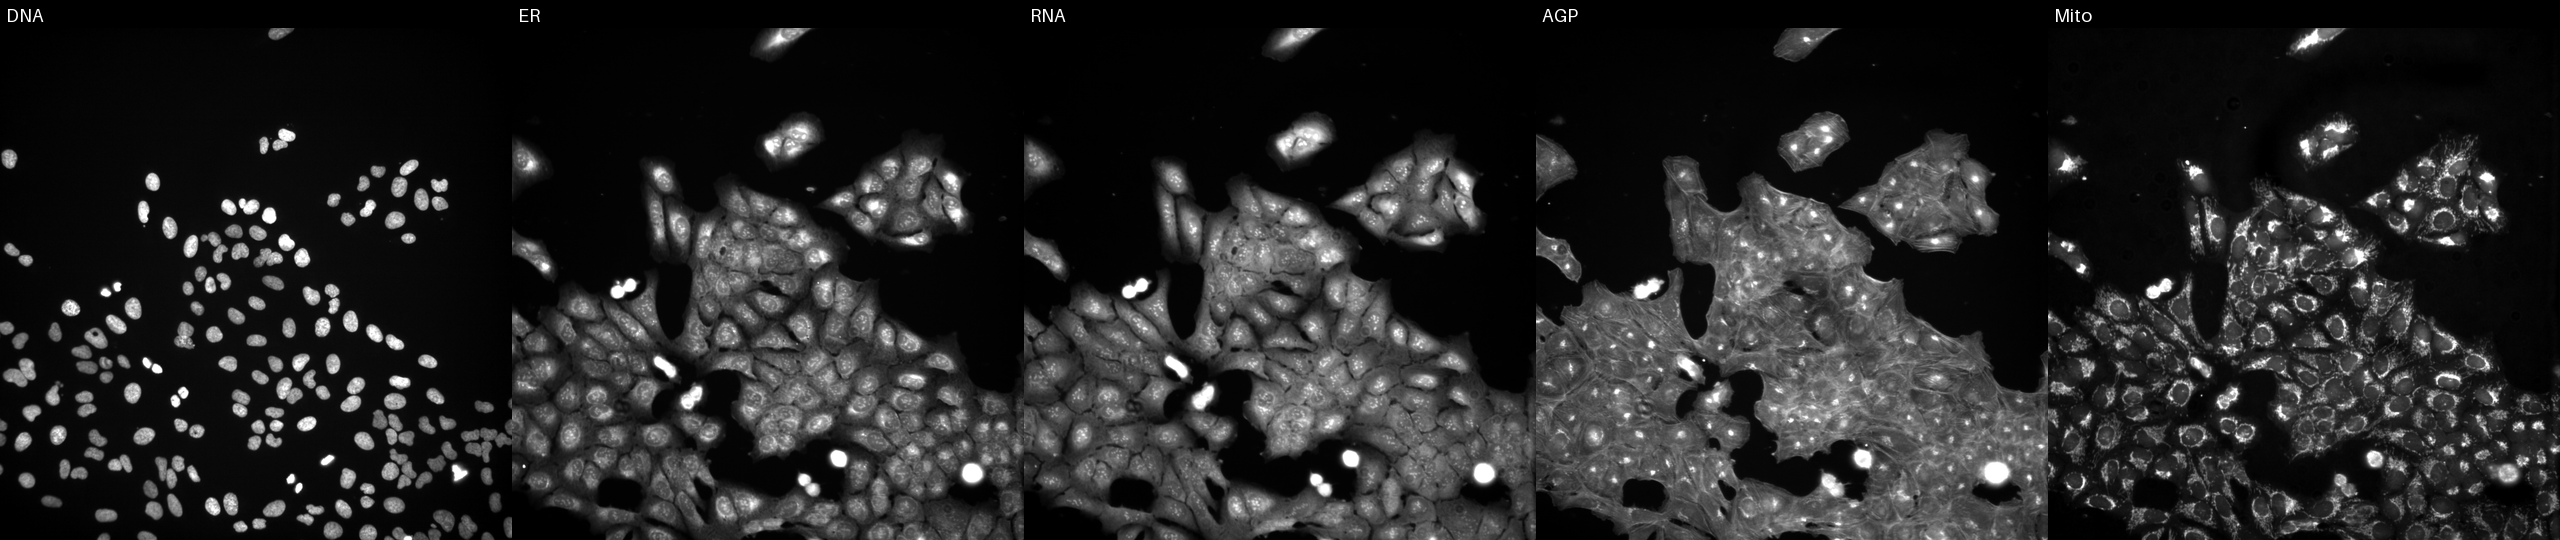
This image strip shows the five Cell Painting channels for a single field of U2OS cells exposed to a small-molecule compound (InChIKey SZBGQDXLNMELTB-UHFFFAOYSA-N) (JUMP id JCP2022_086505). The five panels, left to right, show DNA (nuclei); ER (endoplasmic reticulum); RNA (nucleoli and cytoplasmic RNA); AGP (actin cytoskeleton, Golgi, and plasma membrane); Mito (mitochondria).